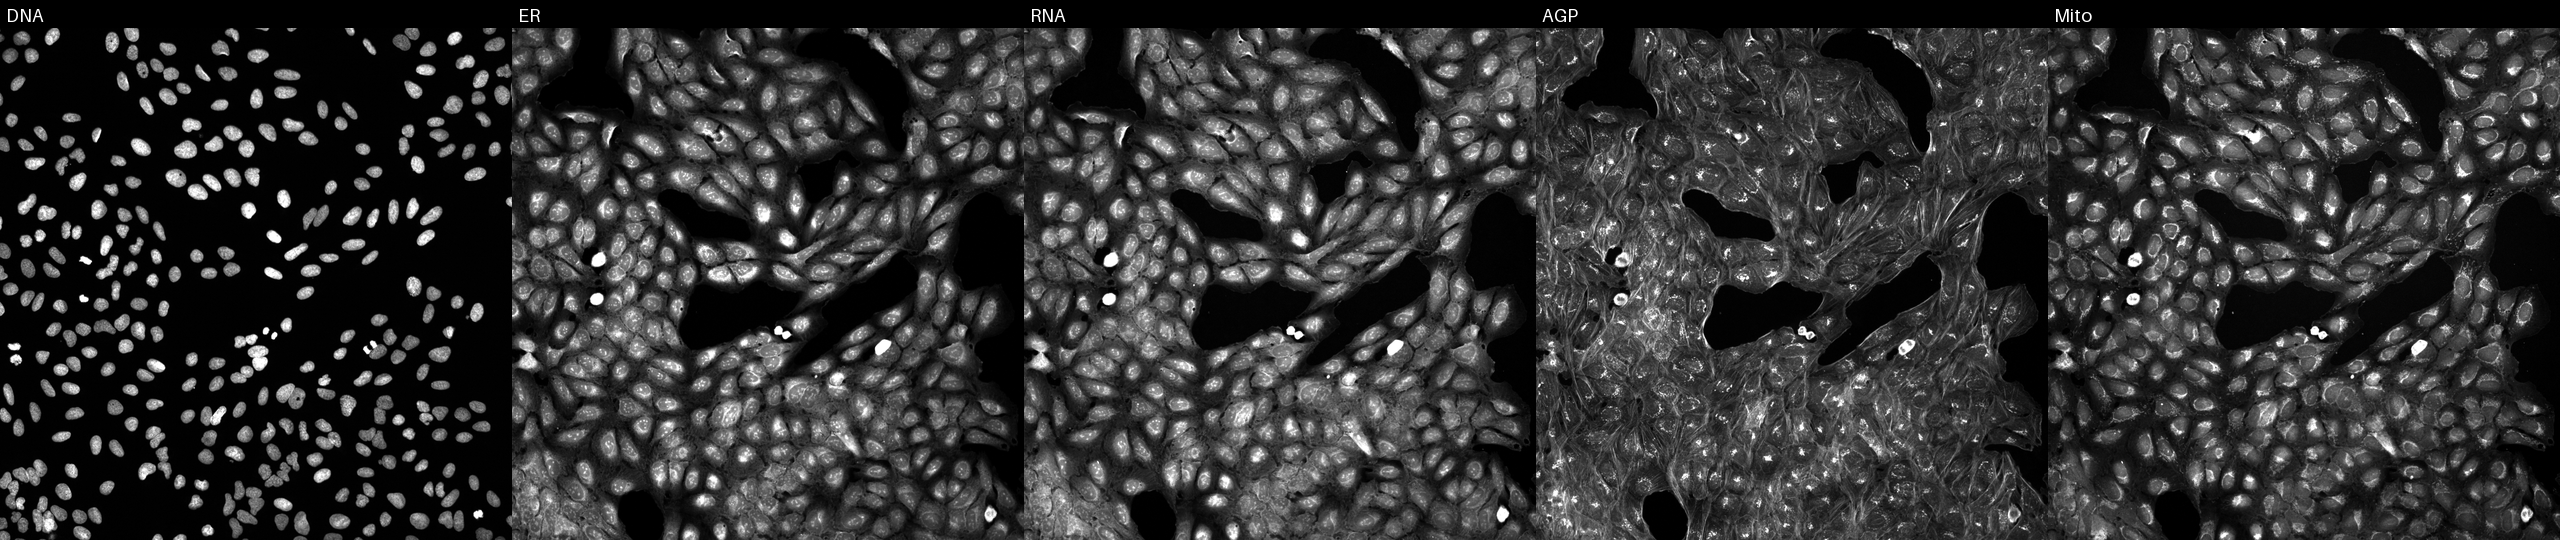
JUMP Cell Painting — COMPOUND plate. U2OS cells treated with a small-molecule compound (InChIKey VXDPNDZZILWNGK-UHFFFAOYSA-N) (JUMP id JCP2022_096883). Panels show, left to right, DNA (nuclei); ER (endoplasmic reticulum); RNA (nucleoli and cytoplasmic RNA); AGP (actin cytoskeleton, Golgi, and plasma membrane); Mito (mitochondria). Source 5, plate APTJUM106, well D06.